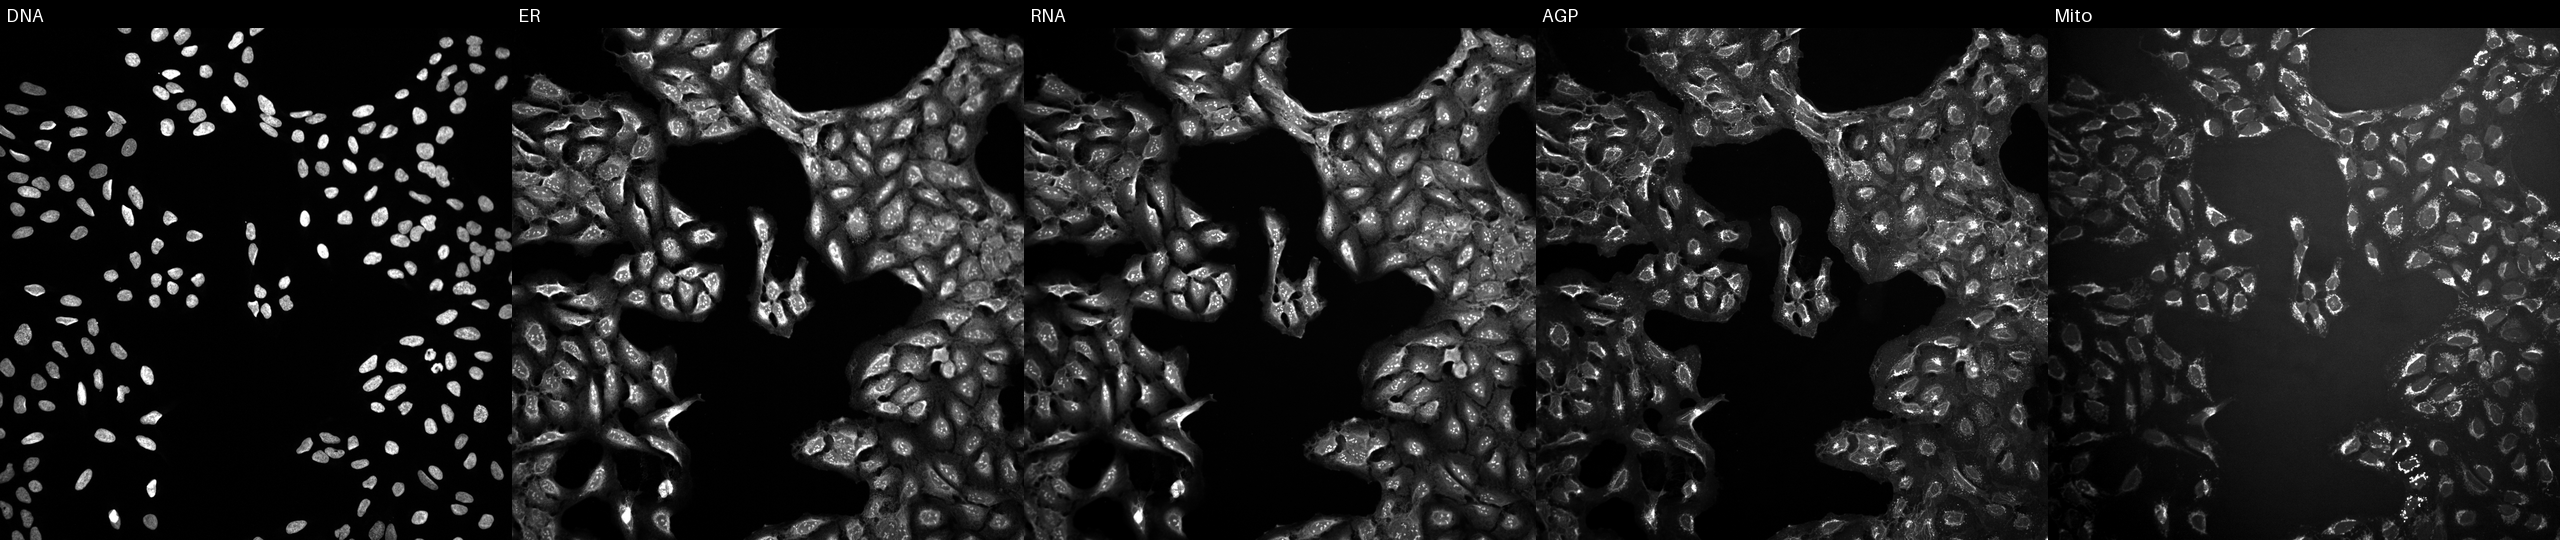
Five-channel Cell Painting image of U2OS cells exposed to a small-molecule compound (InChIKey FMYGNANMYYHBSU-UHFFFAOYSA-N). From left to right: Hoechst 33342, concanavalin A, SYTO 14, phalloidin and WGA, MitoTracker. Source 10, plate Dest210803-153958, well B15.